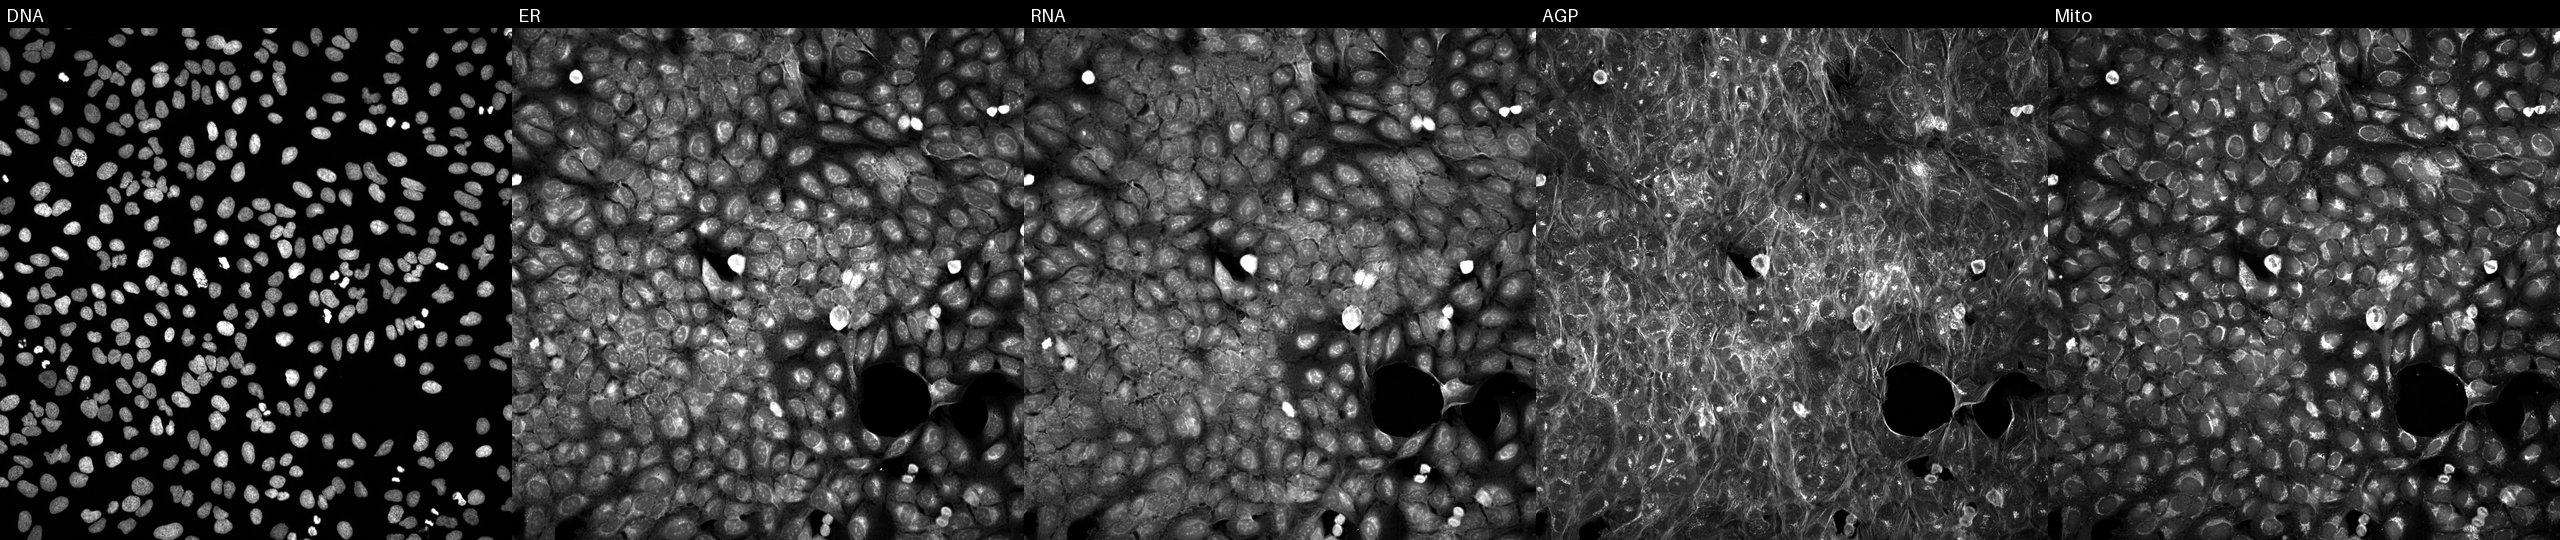
High-content fluorescence microscopy (Cell Painting). Cell line: U2OS. Perturbation: treated with a small-molecule compound (InChIKey NXNKJLOEGWSJGI-UHFFFAOYSA-N). Channels (left→right): DNA (nuclei); ER (endoplasmic reticulum); RNA (nucleoli and cytoplasmic RNA); AGP (actin cytoskeleton, Golgi, and plasma membrane); Mito (mitochondria).